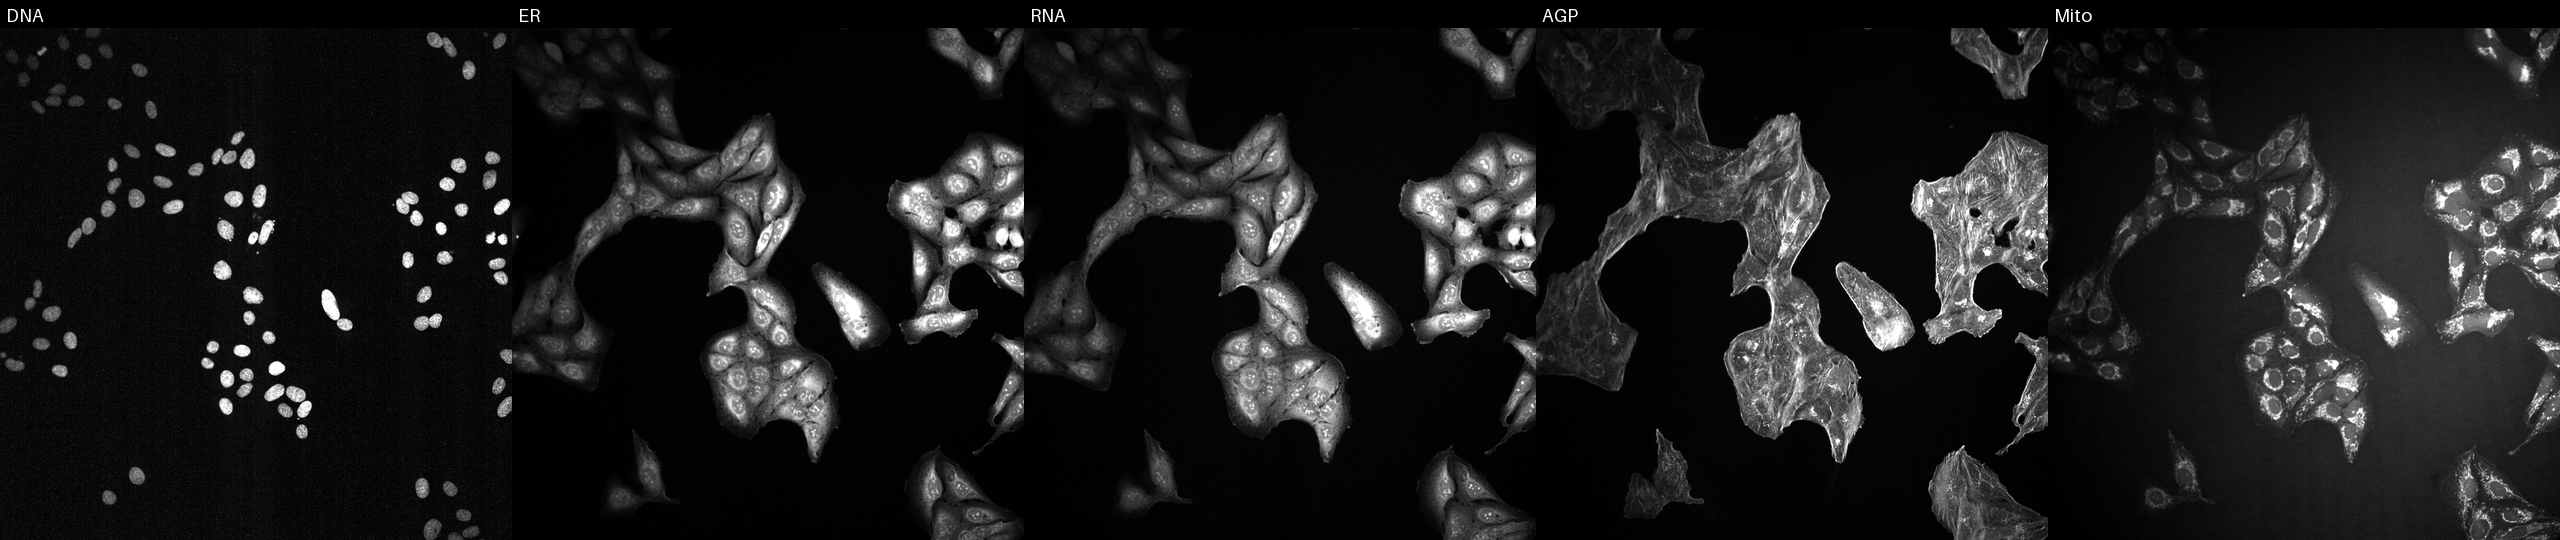
JUMP Cell Painting — TARGET2 plate. U2OS cells treated with a small-molecule compound (JUMP id JCP2022_109350). The five panels, left to right, show Hoechst 33342, concanavalin A, SYTO 14, phalloidin and WGA, MitoTracker.